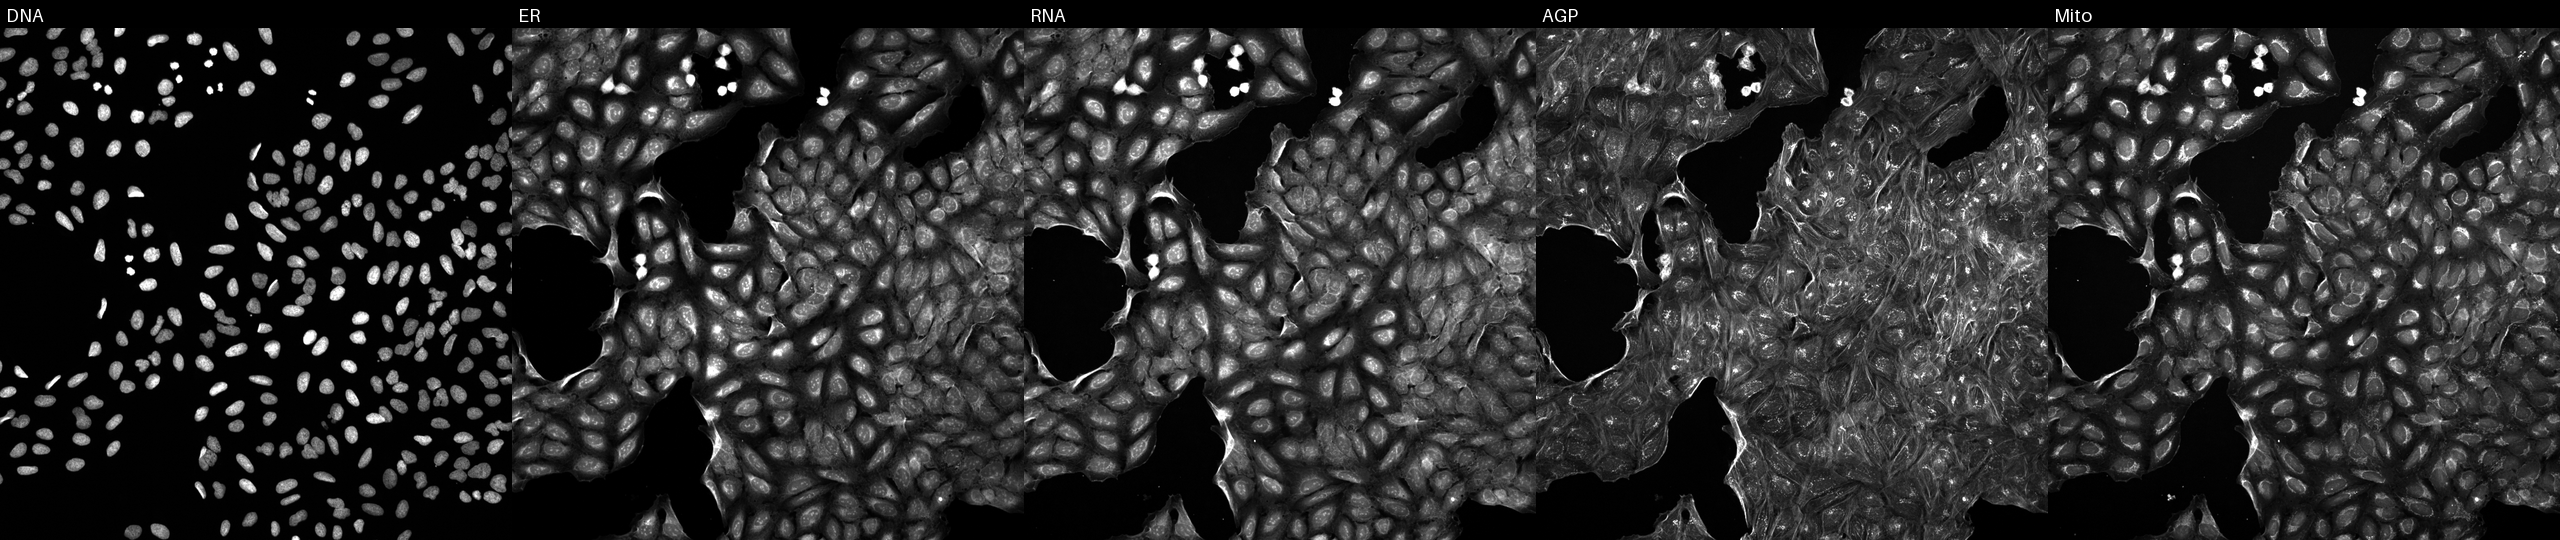
Five-channel Cell Painting image of U2OS cells perturbed with a small-molecule compound (InChIKey FROREXJJYABZGI-UHFFFAOYSA-N). From left to right: DNA (nuclei); ER (endoplasmic reticulum); RNA (nucleoli and cytoplasmic RNA); AGP (actin cytoskeleton, Golgi, and plasma membrane); Mito (mitochondria). Source 5, plate APTJUM106, well J19.